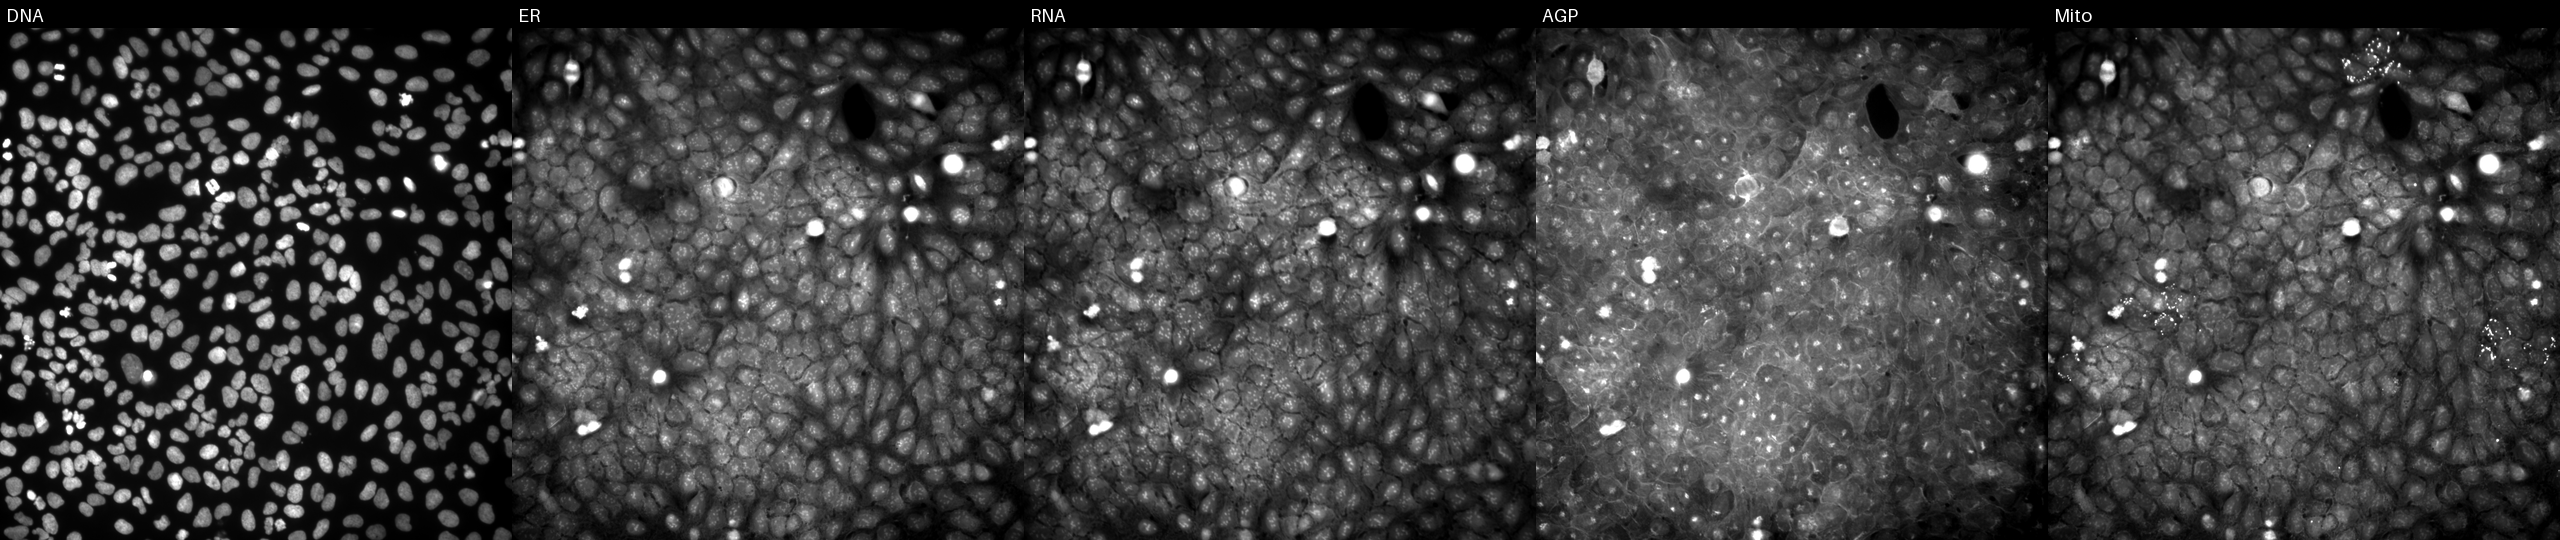
JUMP Cell Painting — COMPOUND plate. U2OS cells exposed to a small-molecule compound (InChIKey MJQNCJLFGUUTQM-UHFFFAOYSA-N) [SMILES: COc1ccc(S(=O)(=O)N(CCc2ccccc2)CC(=O)Nc2cc(Cl)ccc2C)cc1] (JUMP id JCP2022_054593). Panels show, left to right, DNA, ER, RNA, AGP, and Mito. Source 9, plate GR00003381, well AF29.